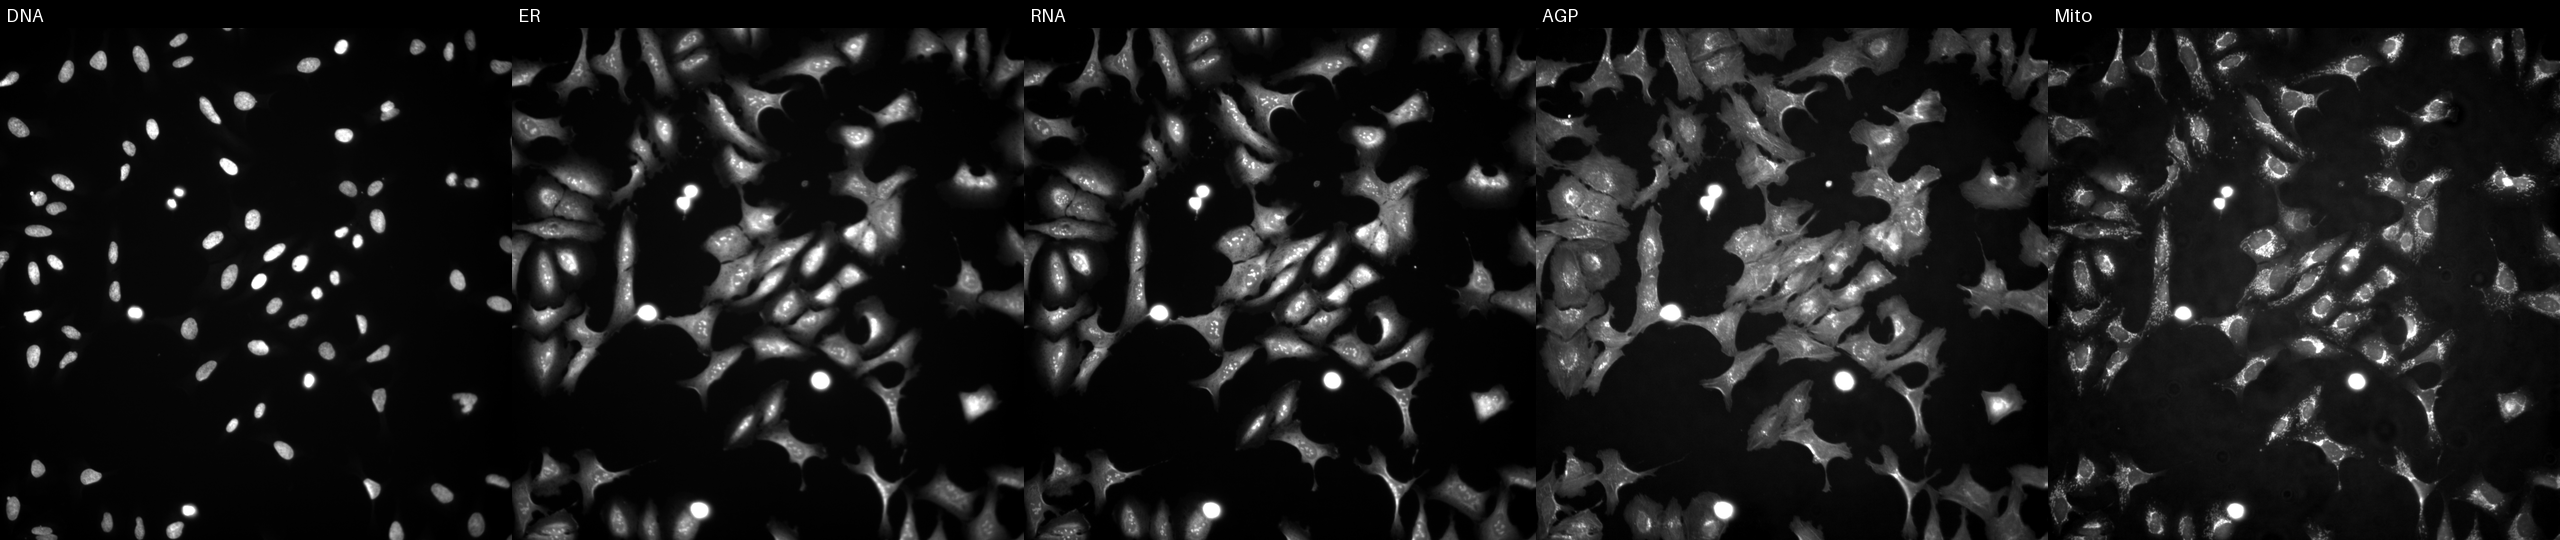
Five-channel Cell Painting image of U2OS cells expressing eGFP (ORF positive control) (JUMP id JCP2022_915132). The five panels, left to right, show Hoechst 33342, concanavalin A, SYTO 14, phalloidin and WGA, MitoTracker. Source 4, plate BR00117035, well O20.